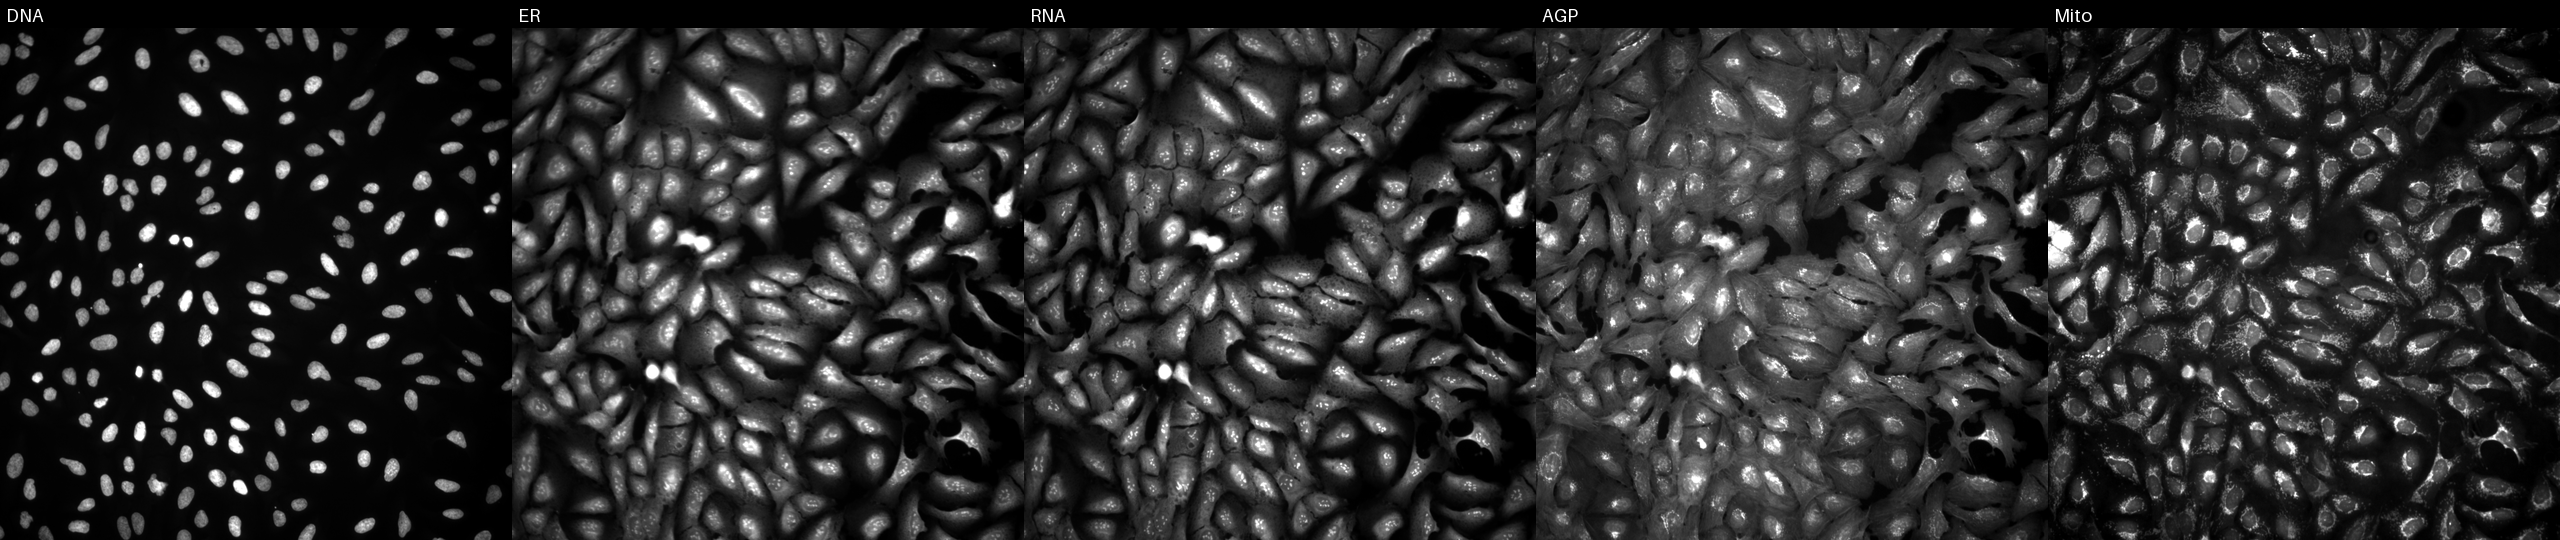
Five-channel Cell Painting image of U2OS cells overexpressing CMC1 via ORF transduction. Channels (left→right): DNA (nuclei); ER (endoplasmic reticulum); RNA (nucleoli and cytoplasmic RNA); AGP (actin cytoskeleton, Golgi, and plasma membrane); Mito (mitochondria). Source 4, plate BR00124787, well E06.